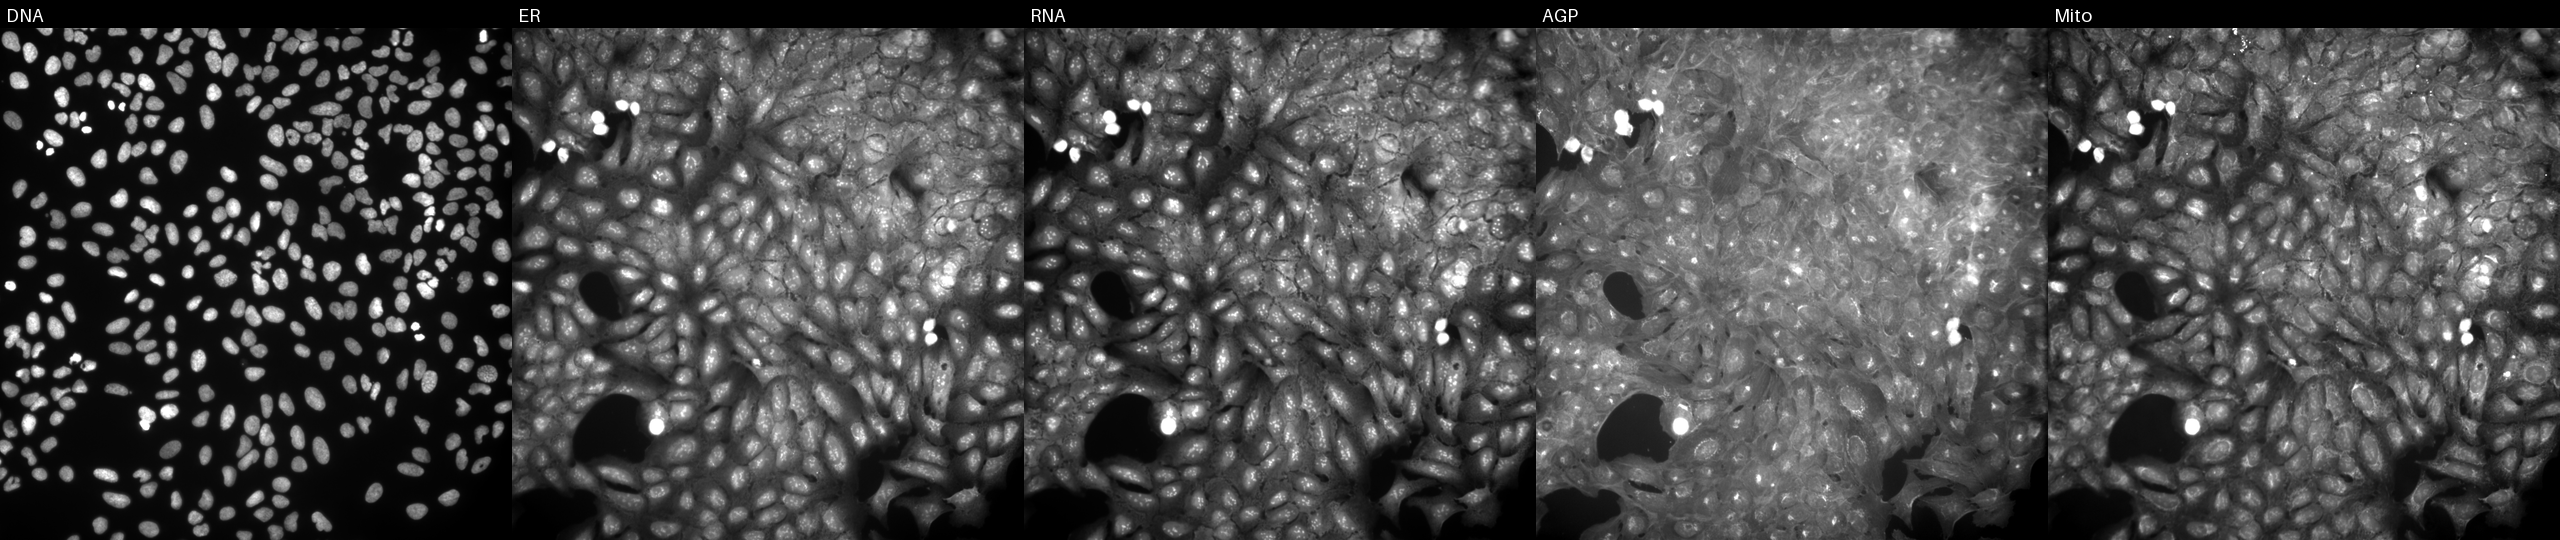
This image strip shows the five Cell Painting channels for a single field of U2OS cells treated with a small-molecule compound (InChIKey YAQOJQMJIBNWFM-UHFFFAOYSA-N) (JUMP id JCP2022_107256). Panels show, left to right, Hoechst 33342, concanavalin A, SYTO 14, phalloidin and WGA, MitoTracker.